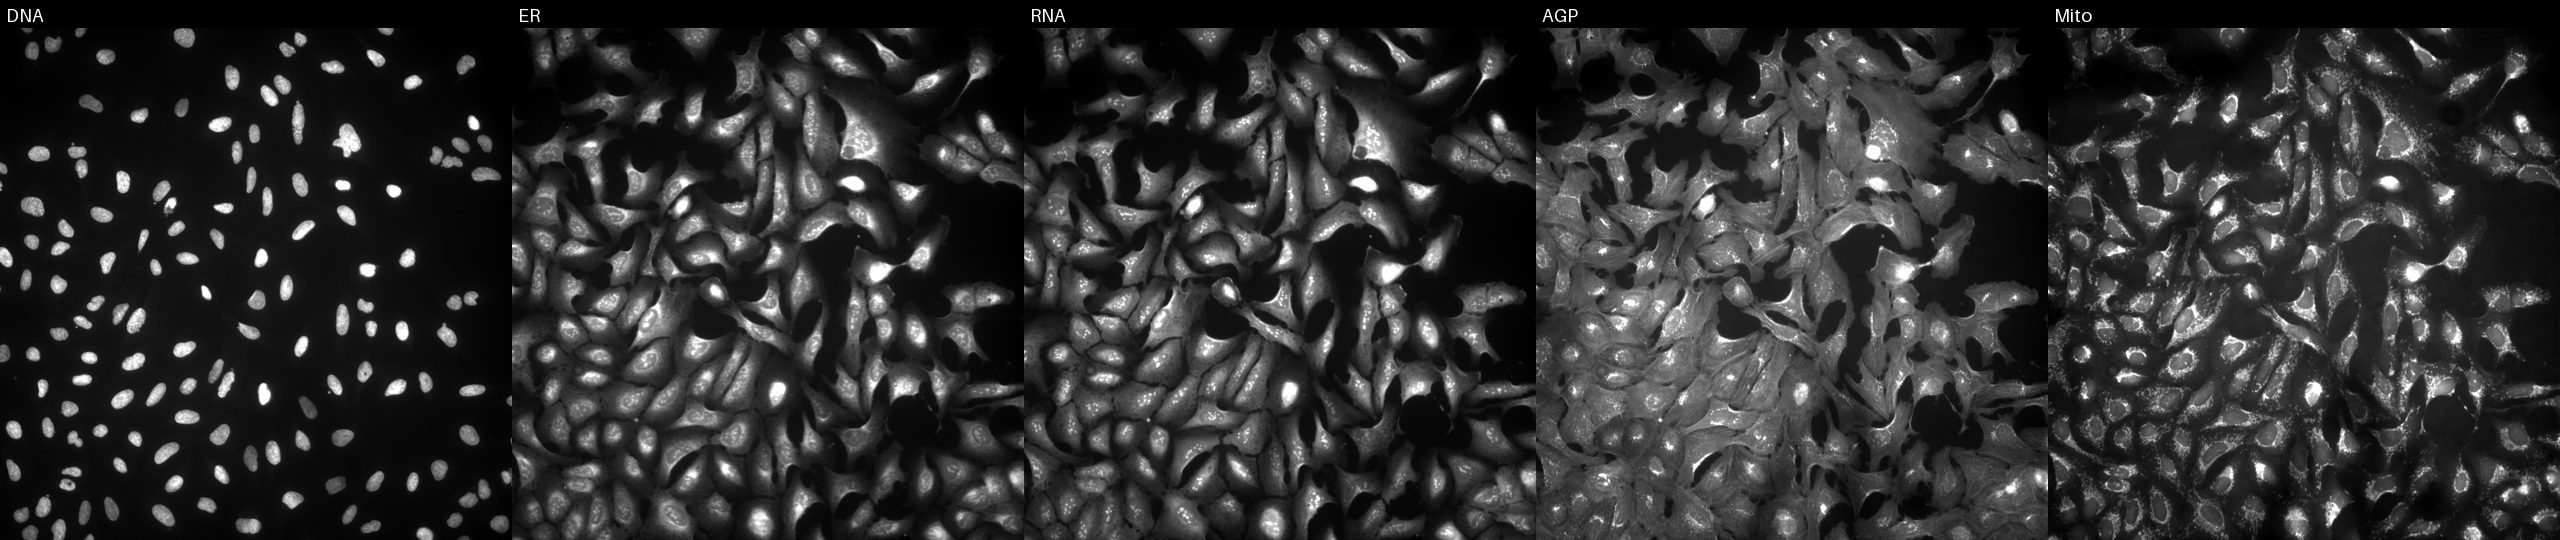
This image strip shows the five Cell Painting channels for a single field of U2OS cells with STK32B overexpressed (ORF). The five panels, left to right, show Hoechst 33342, concanavalin A, SYTO 14, phalloidin and WGA, MitoTracker.